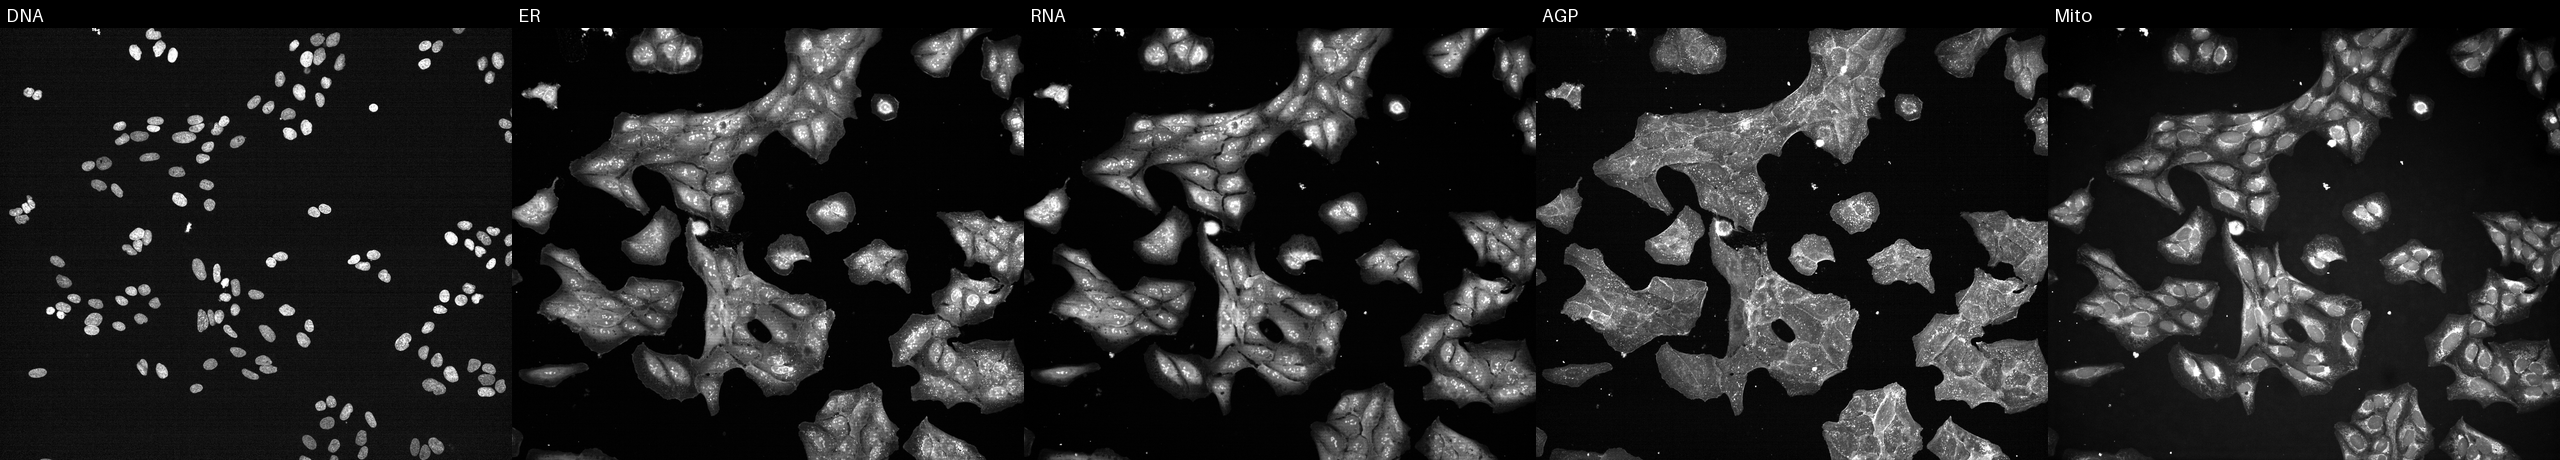
Five-channel Cell Painting image of U2OS cells perturbed with a small-molecule compound (InChIKey PMXCMJLOPOFPBT-UHFFFAOYSA-N) [SMILES: CC(C)C(CO)N=c1[nH]c(=Nc2cccc(Cl)c2)c2ncn(C(C)C)c2[nH]1] (JUMP id JCP2022_069668). Channels (left→right): DNA (nuclei); ER (endoplasmic reticulum); RNA (nucleoli and cytoplasmic RNA); AGP (actin cytoskeleton, Golgi, and plasma membrane); Mito (mitochondria). Source 7, plate CP2-SC1-25, well M04.